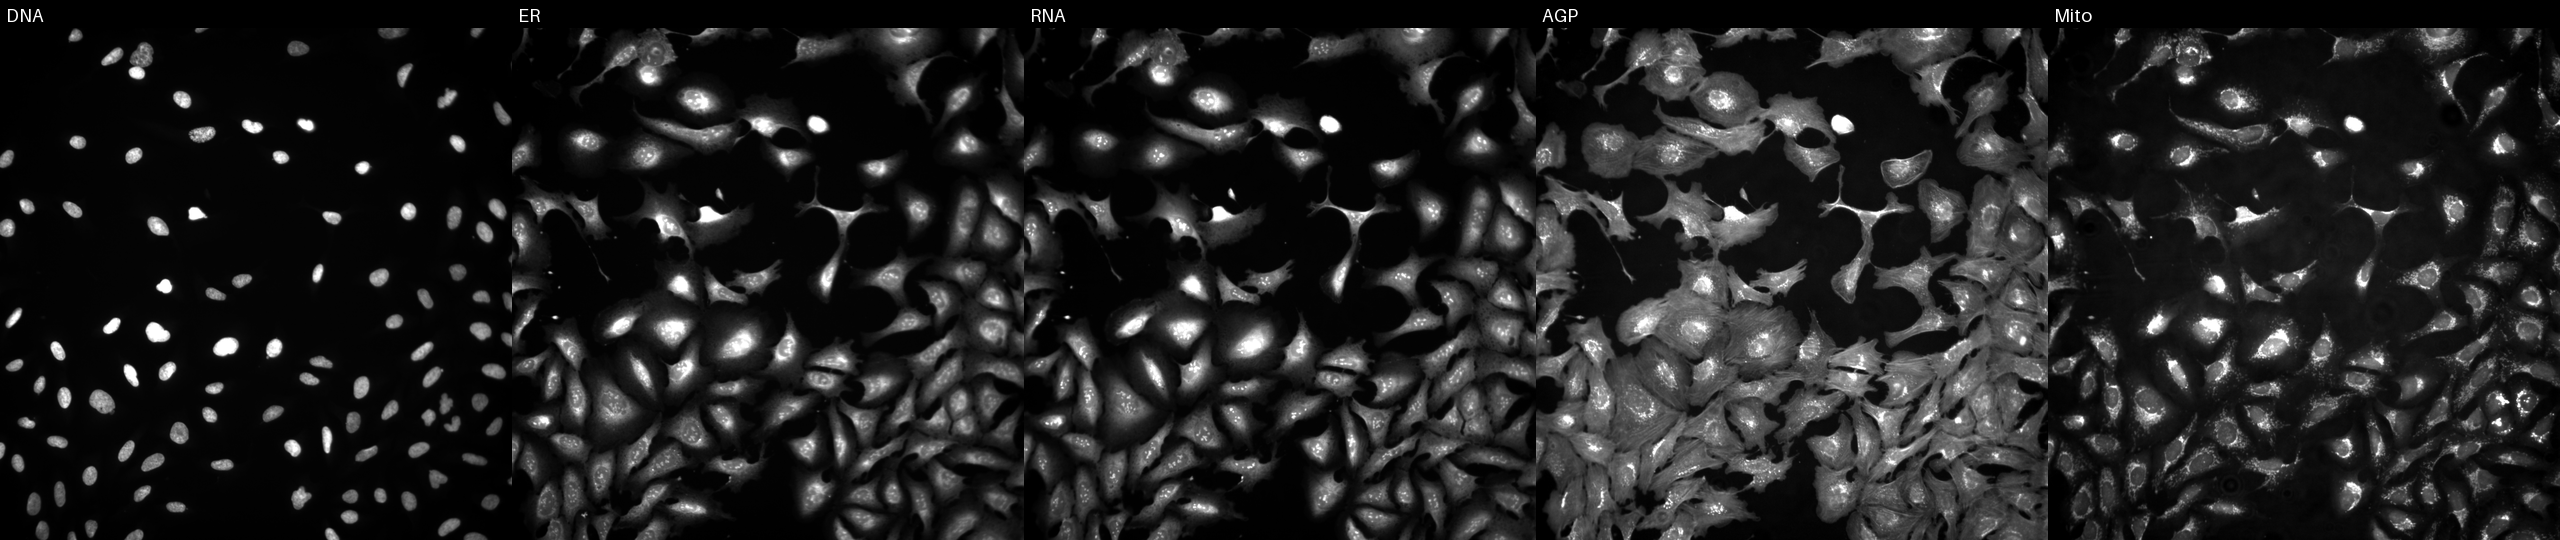
This image strip shows the five Cell Painting channels for a single field of U2OS cells transduced with an ORF construct for PLXNB2. Channels (left→right): DNA (nuclei); ER (endoplasmic reticulum); RNA (nucleoli and cytoplasmic RNA); AGP (actin cytoskeleton, Golgi, and plasma membrane); Mito (mitochondria). Source 4, plate BR00123945, well G22.